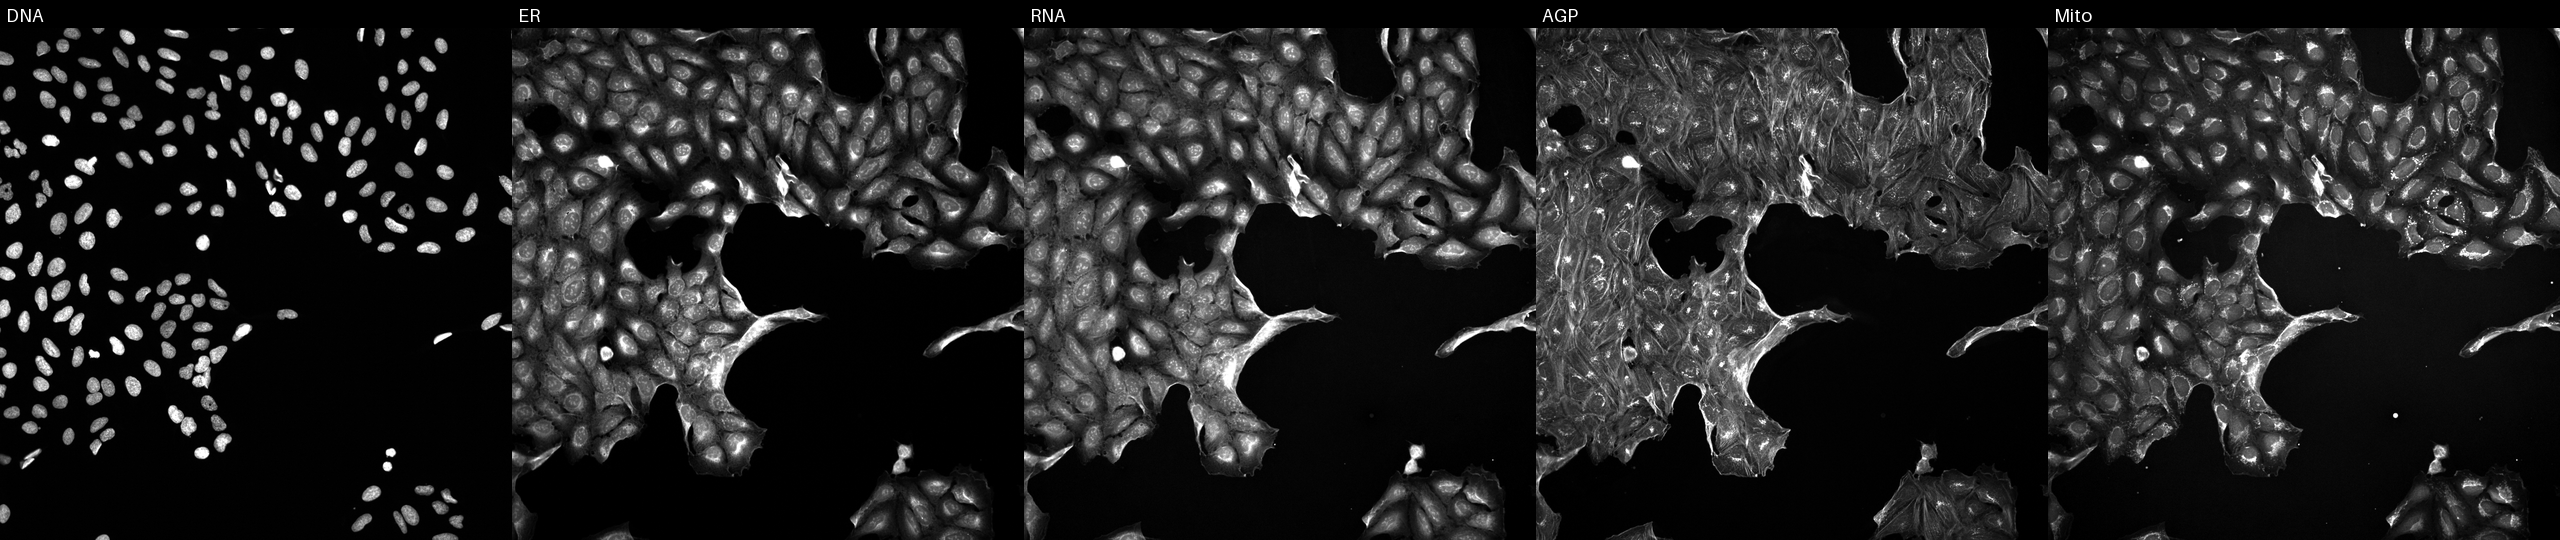
Five-channel Cell Painting image of U2OS cells exposed to a small-molecule compound (JUMP id JCP2022_020163). Channels (left→right): DNA (nuclei); ER (endoplasmic reticulum); RNA (nucleoli and cytoplasmic RNA); AGP (actin cytoskeleton, Golgi, and plasma membrane); Mito (mitochondria).